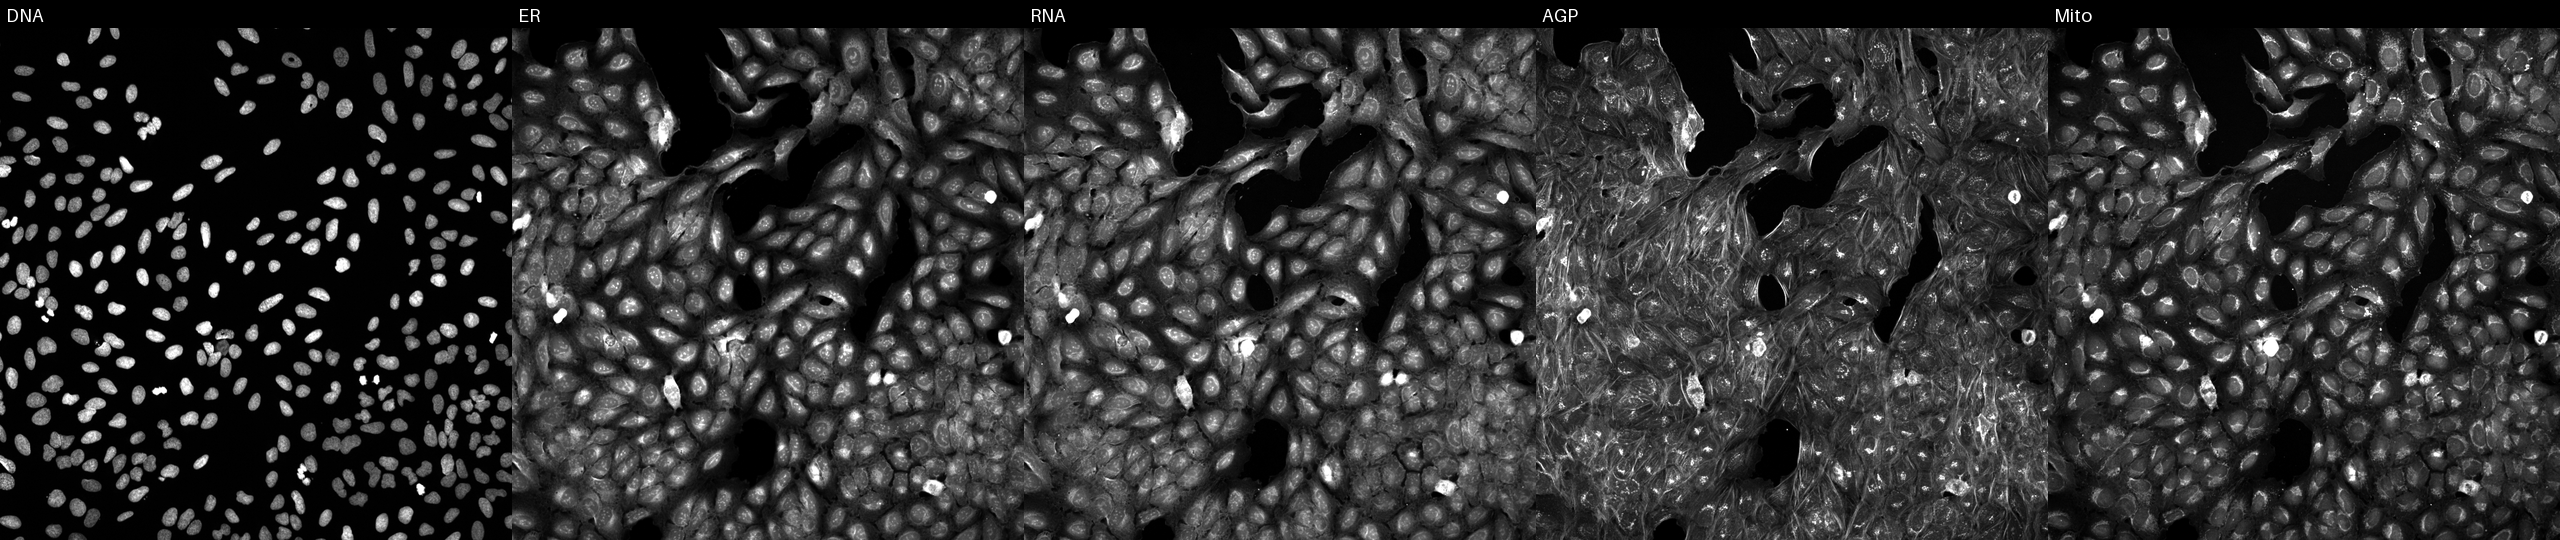
U2OS cells, Cell Painting assay, perturbed with a small-molecule compound (InChIKey UAGMVNNENUUPPK-UHFFFAOYSA-N) (JUMP id JCP2022_087915). Panels show, left to right, Hoechst 33342, concanavalin A, SYTO 14, phalloidin and WGA, MitoTracker. Each panel is percentile-stretched 16-bit fluorescence.